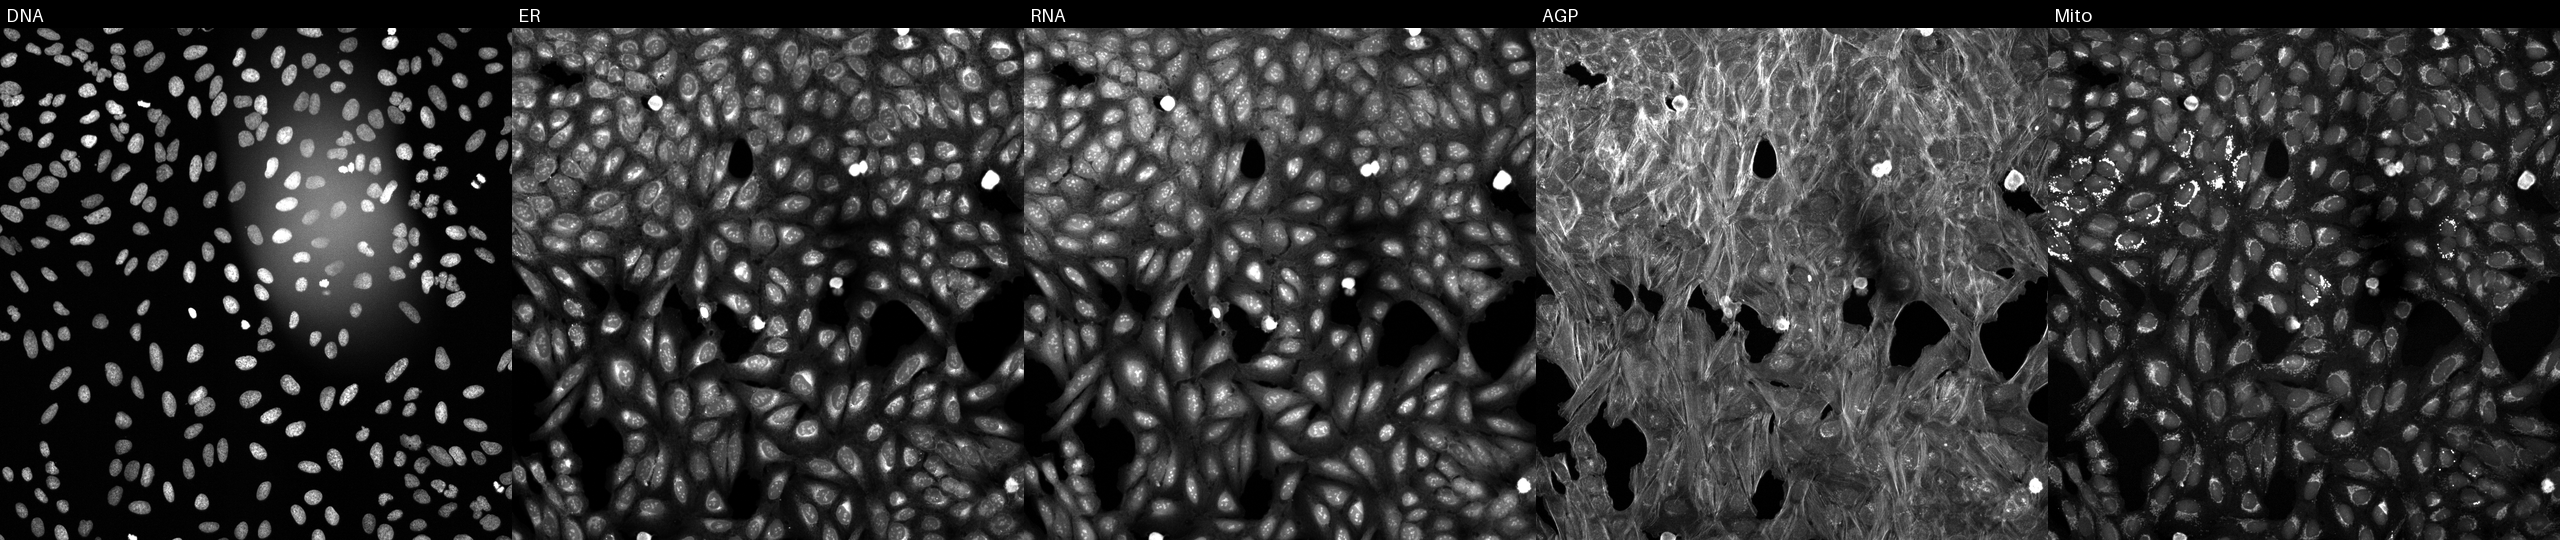
U2OS cells, Cell Painting assay, treated with a small-molecule compound (InChIKey NHXLMOGPVYXJNR-UHFFFAOYSA-N) (JUMP id JCP2022_059103). Channels (left→right): DNA, ER, RNA, AGP, and Mito. Each panel is percentile-stretched 16-bit fluorescence. Source 6, plate 110000293081, well O24.